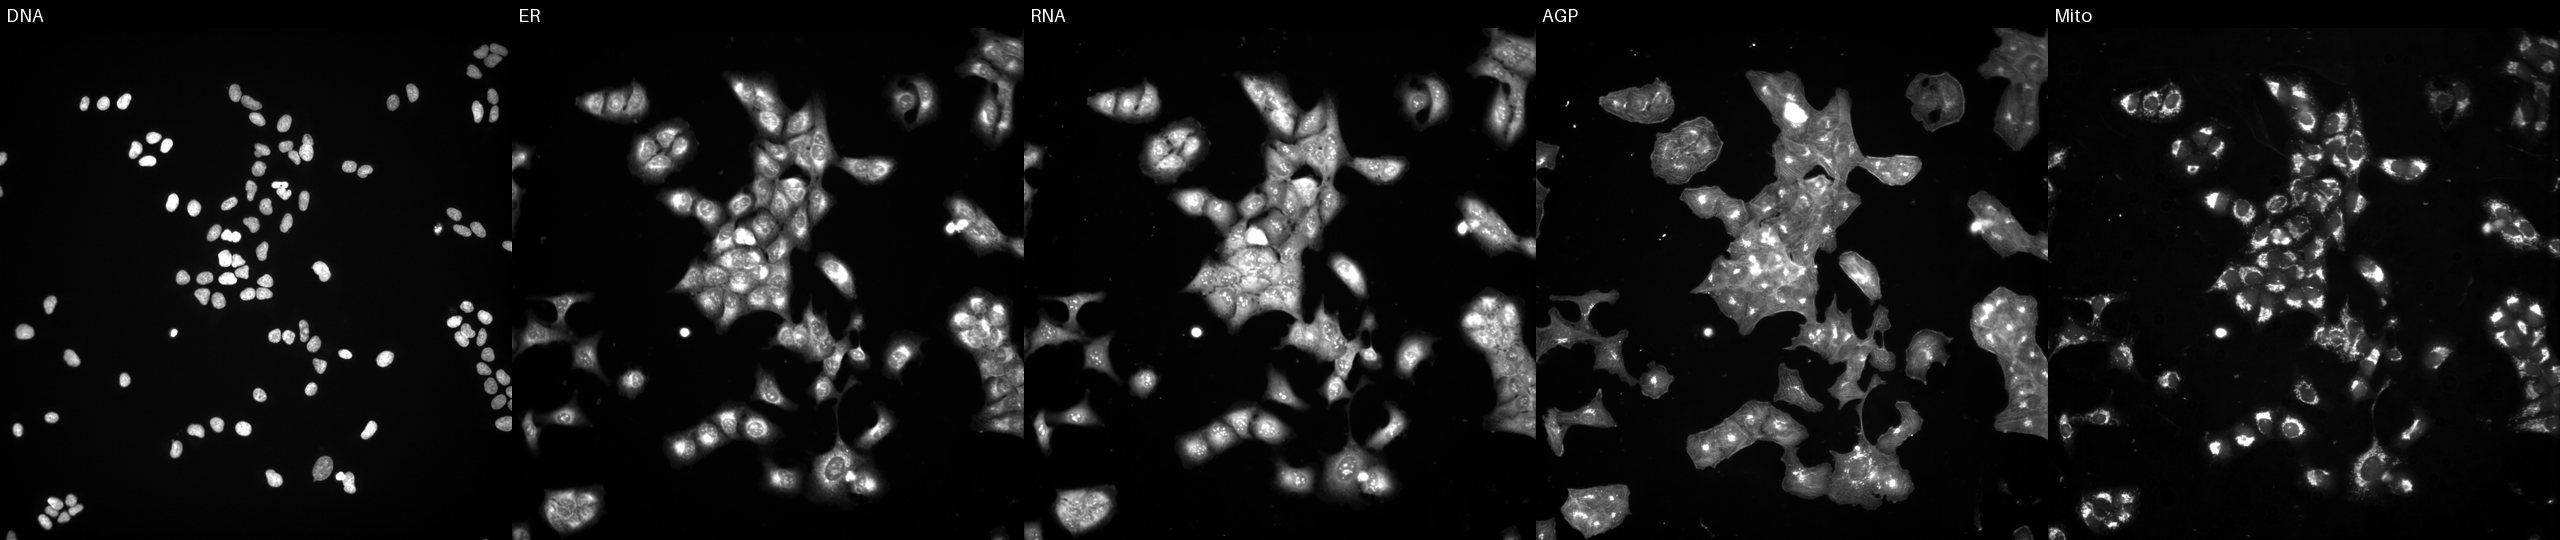
U2OS cells, Cell Painting assay, treated with NVS-PAK1-1 (positive-control compound). From left to right: DNA, ER, RNA, AGP, and Mito. Each panel is percentile-stretched 16-bit fluorescence.